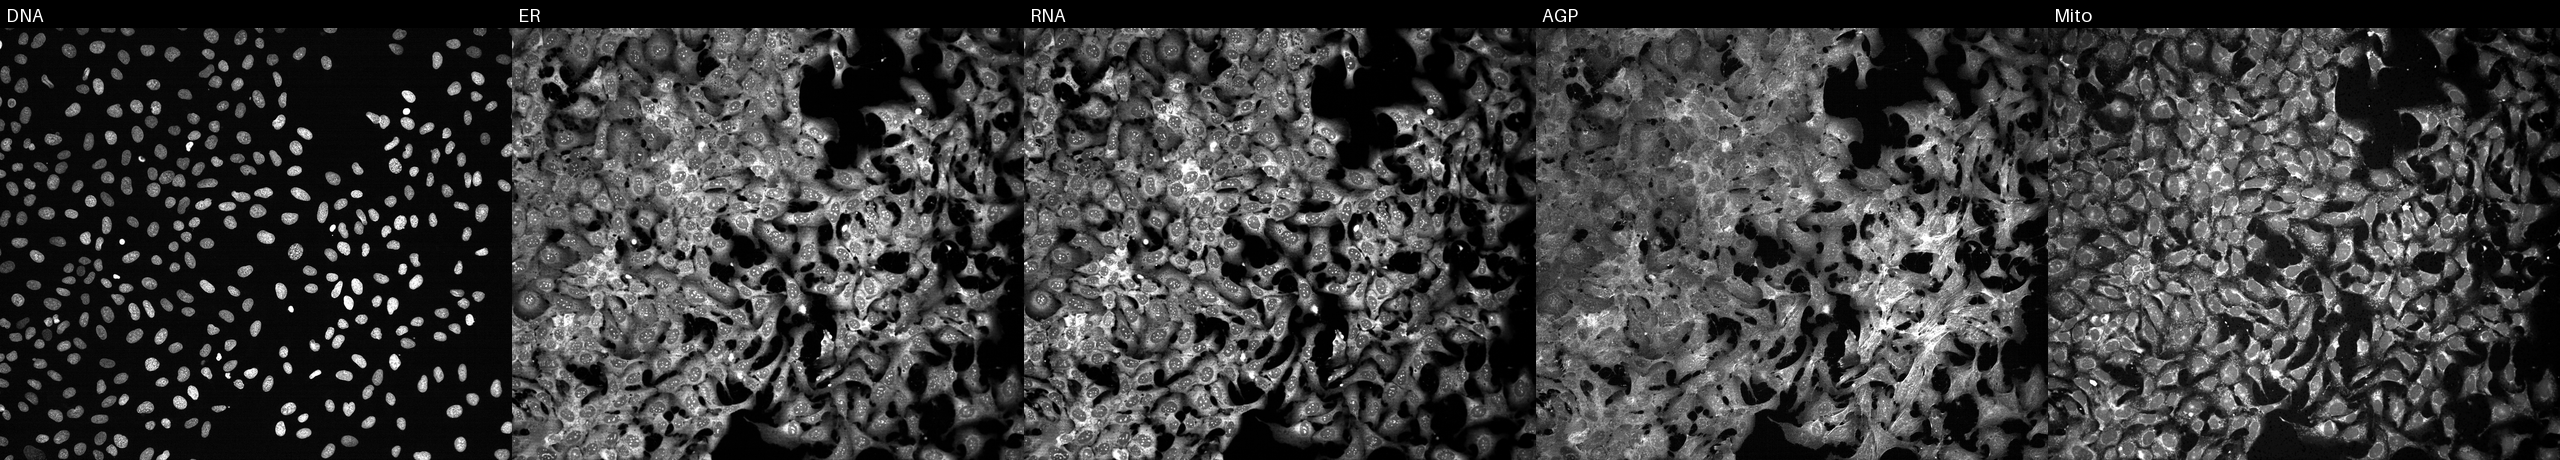
Channels (left→right): DNA, ER, RNA, AGP, and Mito. U2OS osteosarcoma cells exposed to the positive-control compound FK-866. Cell Painting assay, JUMP-CP dataset.